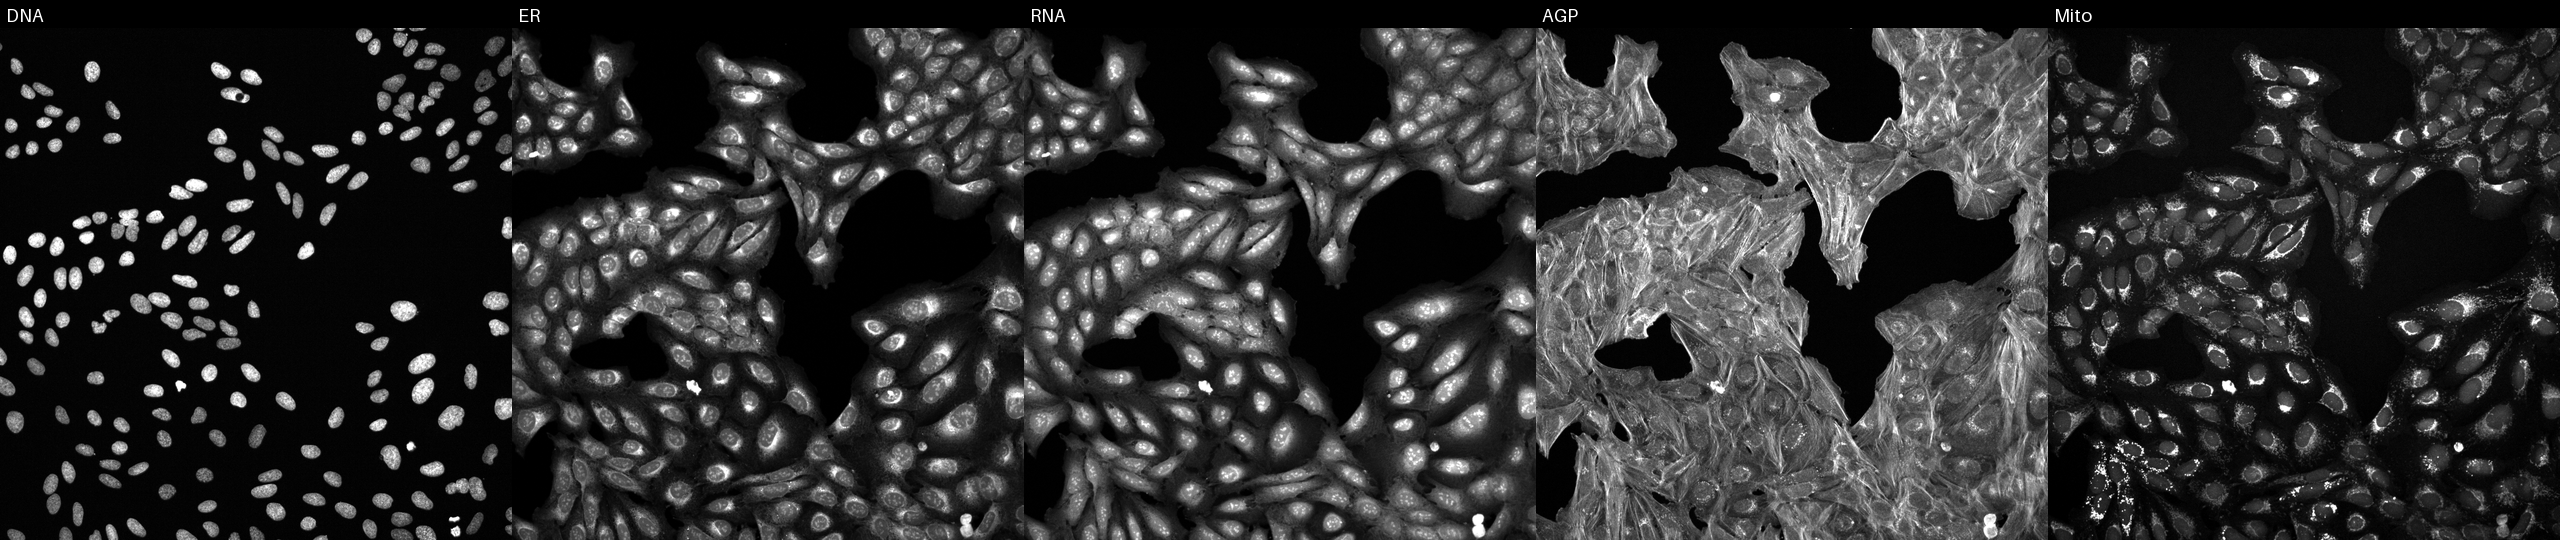
Five-channel Cell Painting image of U2OS cells treated with a small-molecule compound (JUMP id JCP2022_012395). From left to right: Hoechst 33342, concanavalin A, SYTO 14, phalloidin and WGA, MitoTracker. Source 6, plate 110000293082, well C16.